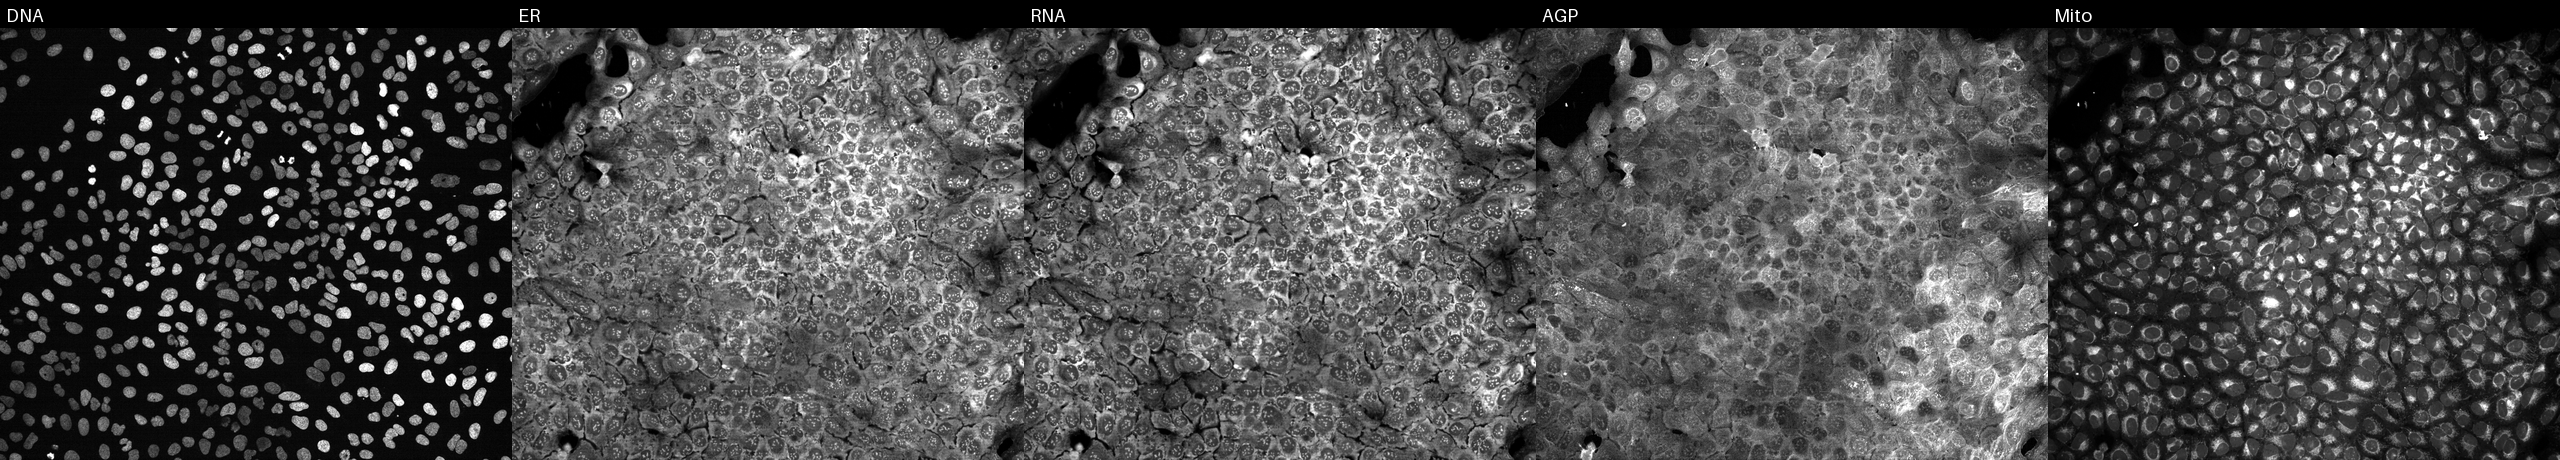
U2OS cells, Cell Painting assay, with a non-targeting CRISPR guide (negative control). Channels (left→right): DNA, ER, RNA, AGP, and Mito. Each panel is percentile-stretched 16-bit fluorescence.